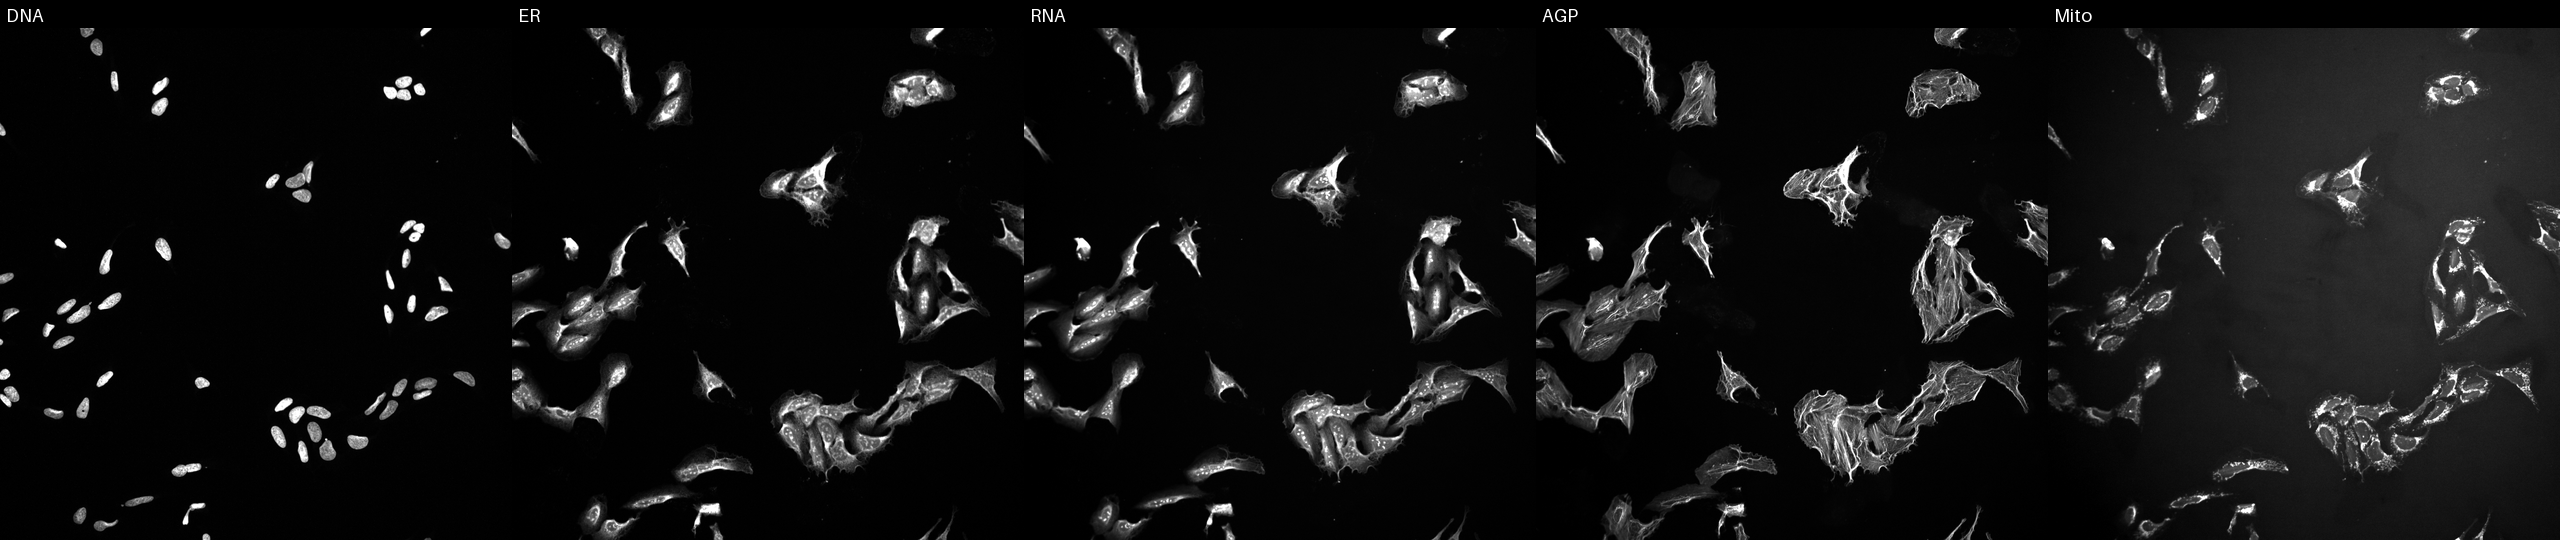
JUMP Cell Painting — TARGET2 plate. U2OS cells treated with a small-molecule compound (InChIKey WYWHKKSPHMUBEB-UHFFFAOYSA-N) [SMILES: N=c1[nH]c(=S)c2[nH]cnc2[nH]1]. Panels show, left to right, DNA (nuclei); ER (endoplasmic reticulum); RNA (nucleoli and cytoplasmic RNA); AGP (actin cytoskeleton, Golgi, and plasma membrane); Mito (mitochondria). Source 10, plate Dest210727-153003, well H15.